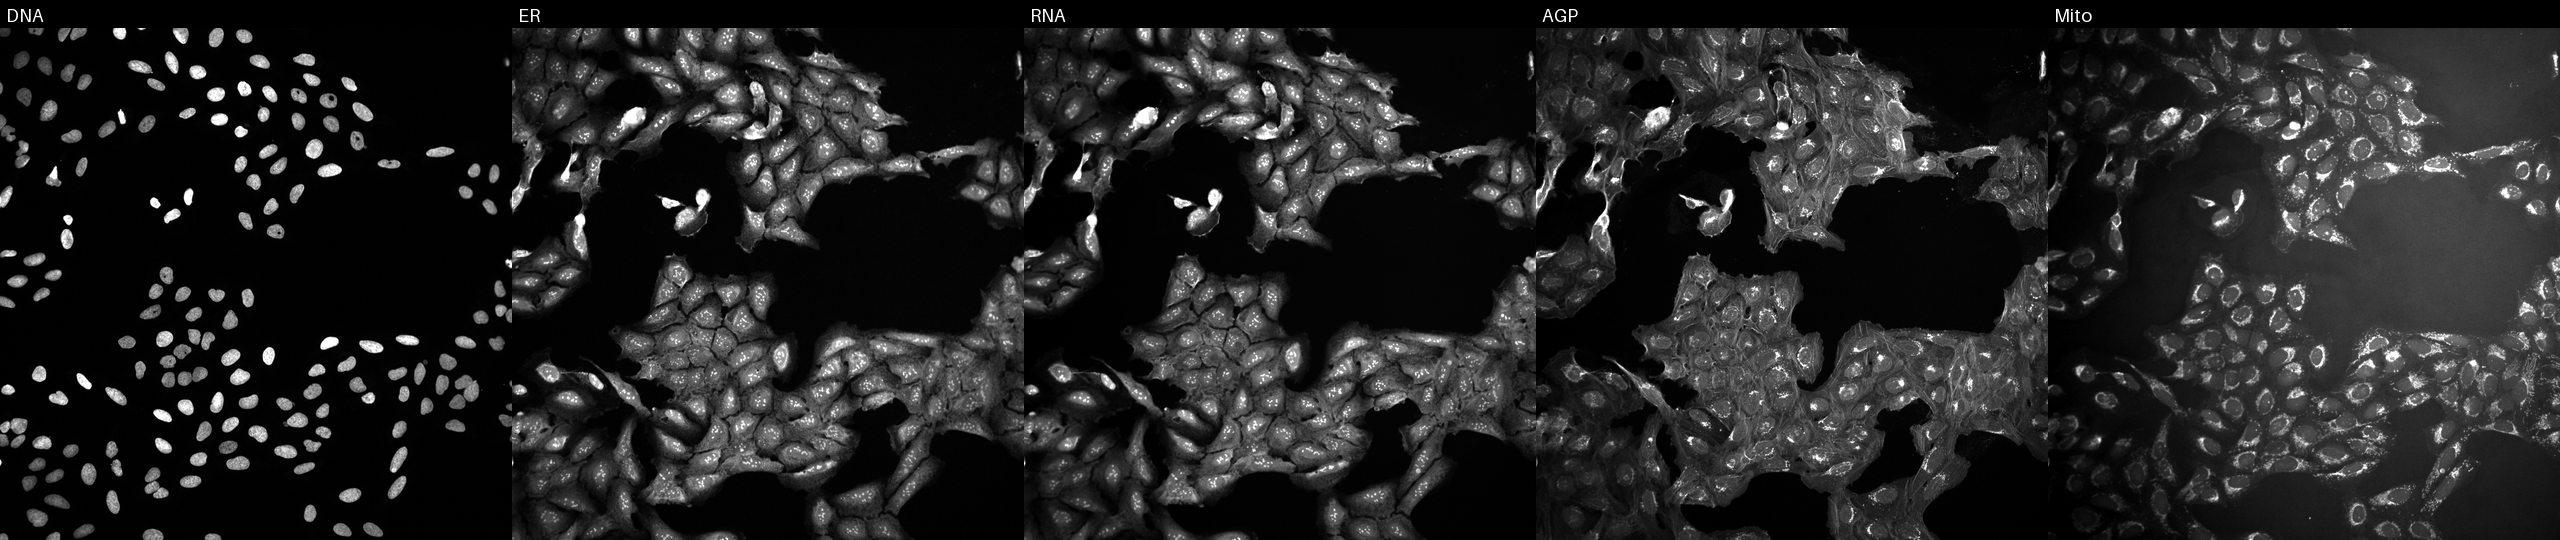
Channels (left→right): DNA, ER, RNA, AGP, and Mito. U2OS osteosarcoma cells treated with a small-molecule compound (JUMP id JCP2022_062176). Cell Painting assay, JUMP-CP dataset.